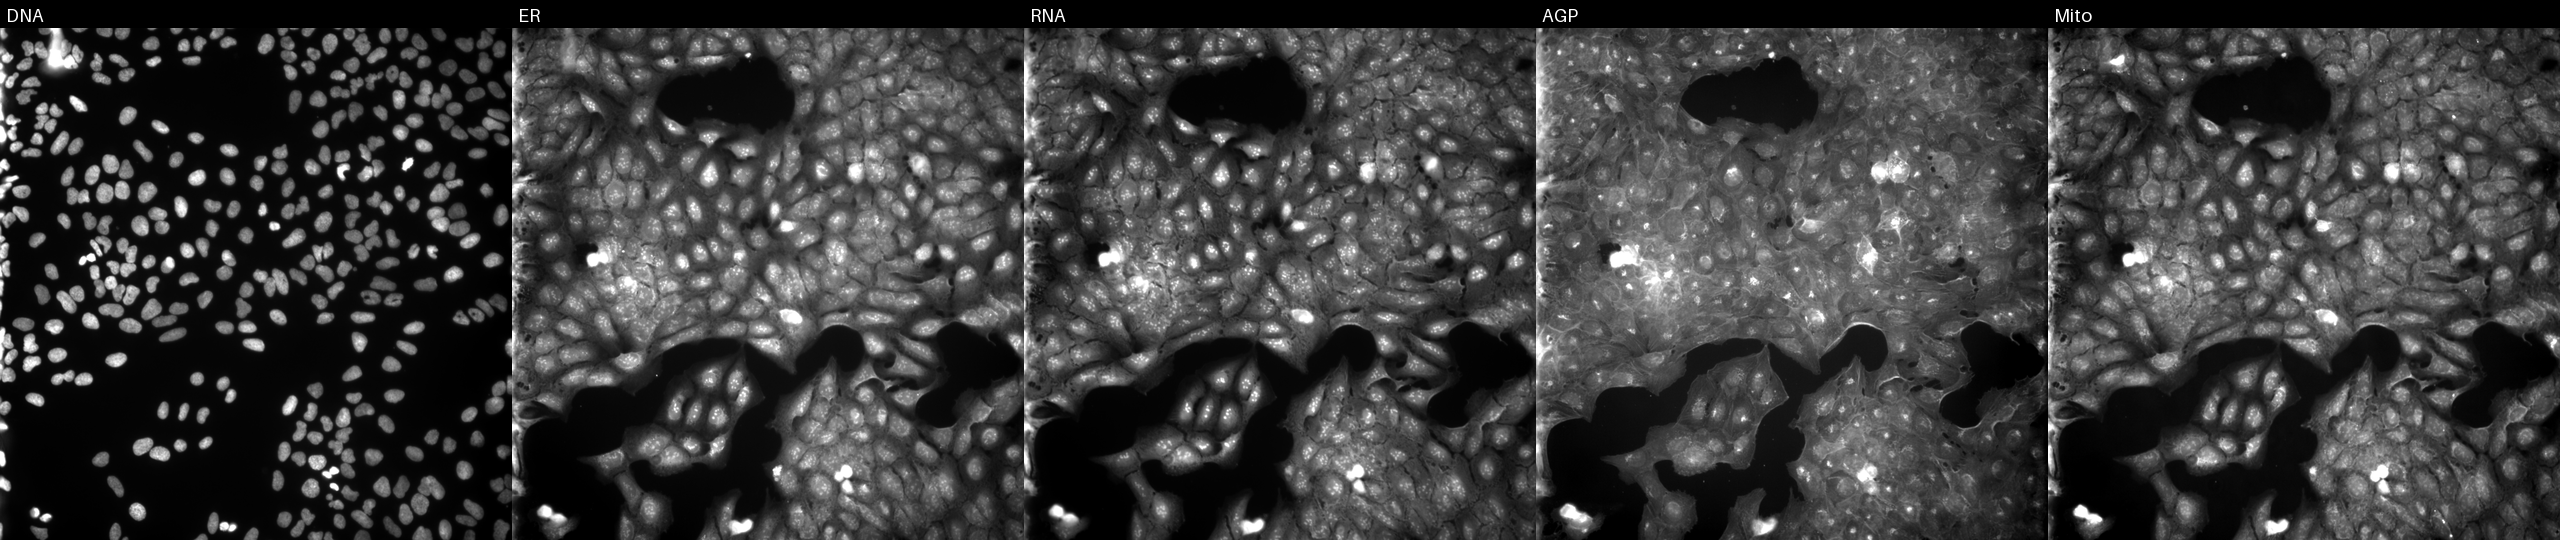
U2OS cells, Cell Painting assay, treated with a small-molecule compound (InChIKey WUJAWXNVEYSRPV-UHFFFAOYSA-N) [SMILES: CC(=O)Oc1ccc2cc(NC(=O)c3ccc(C)cc3)c(=O)oc2c1]. Panels show, left to right, Hoechst 33342, concanavalin A, SYTO 14, phalloidin and WGA, MitoTracker. Each panel is percentile-stretched 16-bit fluorescence. Source 9, plate GR00003381, well J15.